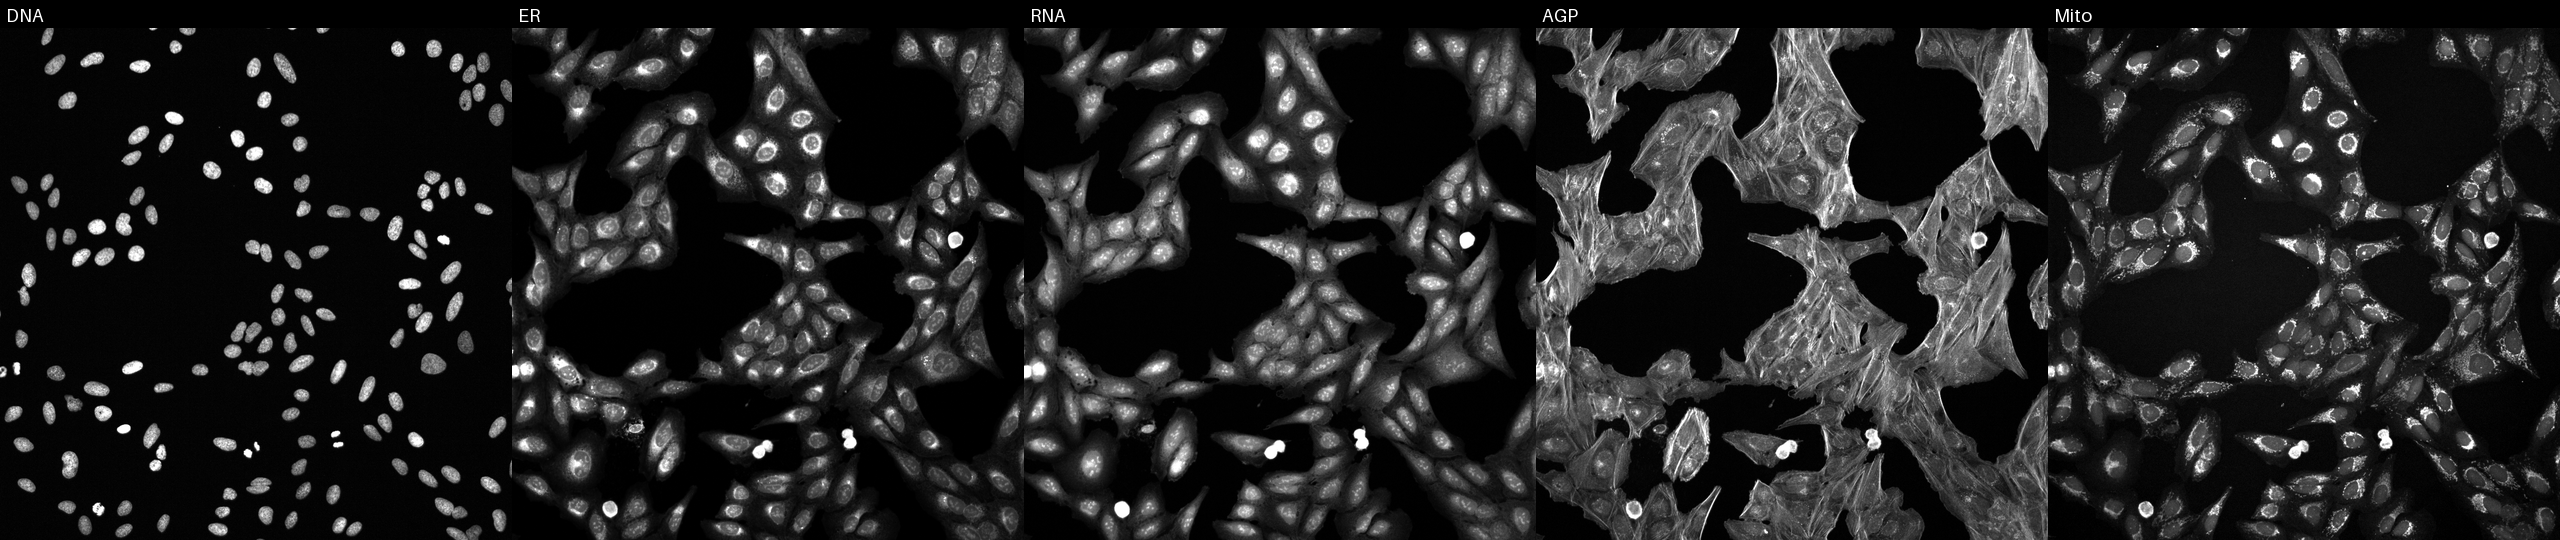
JUMP Cell Painting — COMPOUND plate. U2OS cells exposed to a small-molecule compound (InChIKey BWIKEDILVJJARW-UHFFFAOYSA-N). The five panels, left to right, show DNA (nuclei); ER (endoplasmic reticulum); RNA (nucleoli and cytoplasmic RNA); AGP (actin cytoskeleton, Golgi, and plasma membrane); Mito (mitochondria).